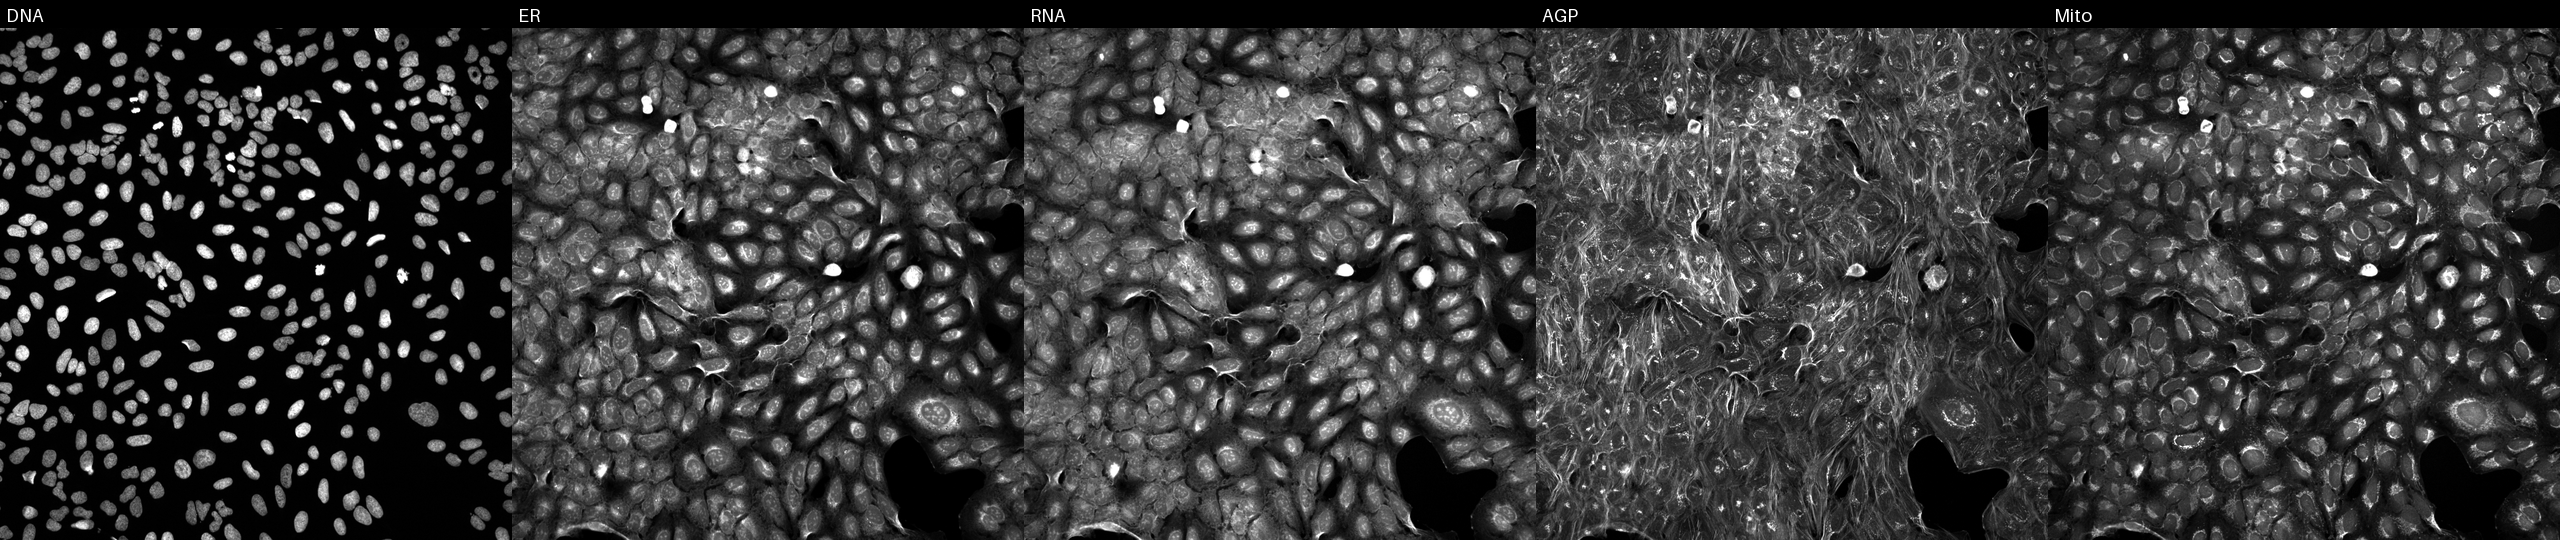
JUMP Cell Painting — TARGET2 plate. U2OS cells perturbed with a small-molecule compound (InChIKey WDENQIQQYWYTPO-UHFFFAOYSA-N) (JUMP id JCP2022_097998). The five panels, left to right, show DNA (nuclei); ER (endoplasmic reticulum); RNA (nucleoli and cytoplasmic RNA); AGP (actin cytoskeleton, Golgi, and plasma membrane); Mito (mitochondria).